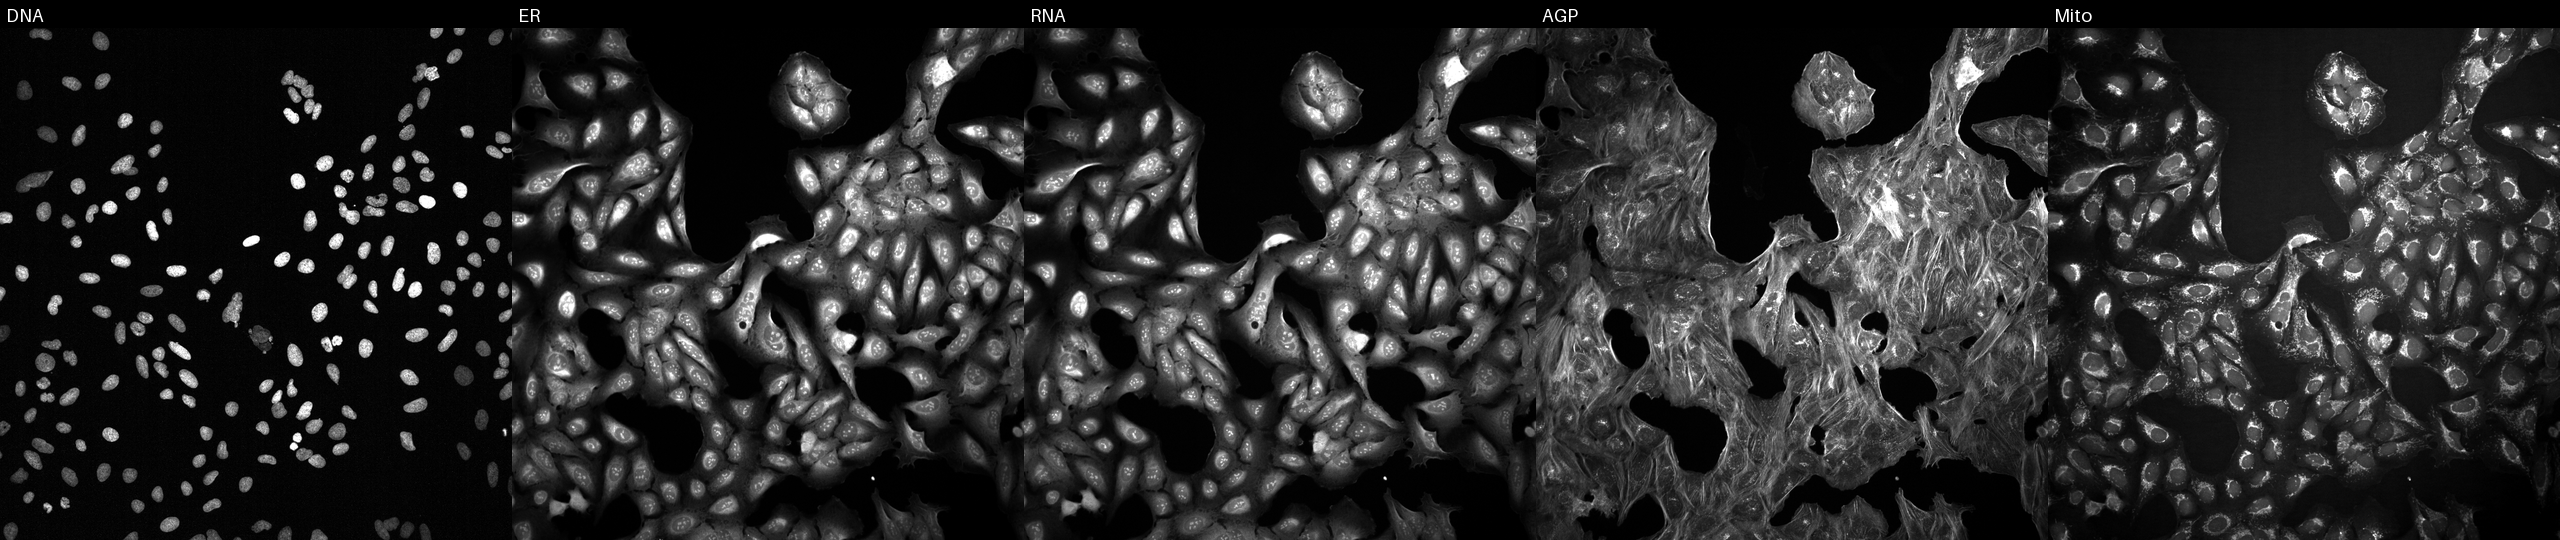
Panels show, left to right, DNA (nuclei); ER (endoplasmic reticulum); RNA (nucleoli and cytoplasmic RNA); AGP (actin cytoskeleton, Golgi, and plasma membrane); Mito (mitochondria). U2OS osteosarcoma cells with an unidentified perturbation (not annotated in JUMP metadata). Cell Painting assay, JUMP-CP dataset. Source 2, plate 1053601763, well L22.